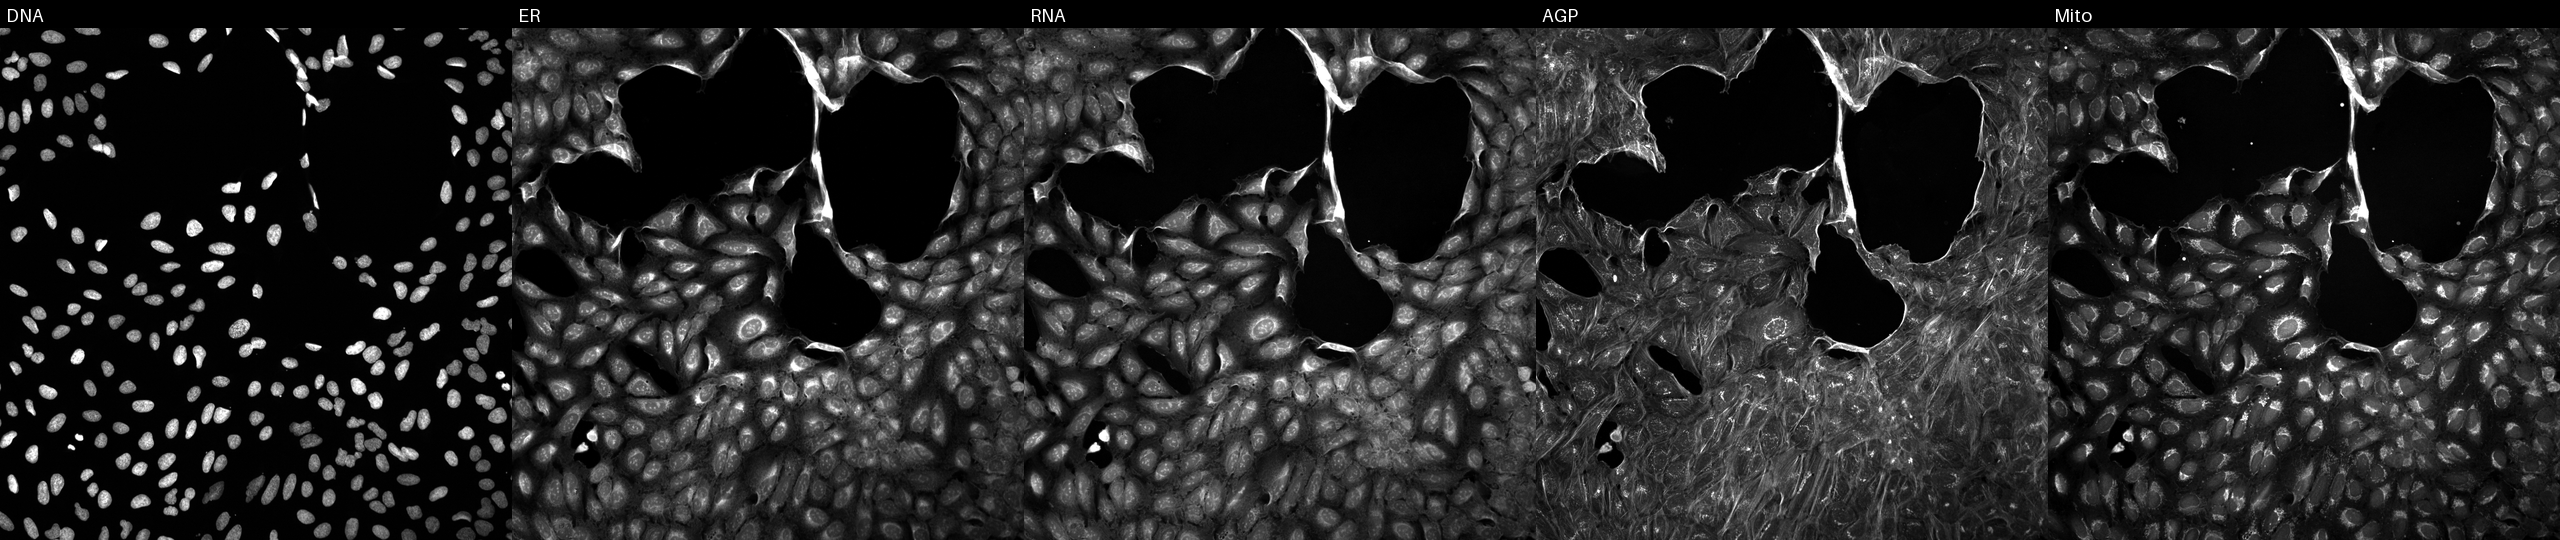
U2OS cells, Cell Painting assay, perturbed with a small-molecule compound (InChIKey LXANPKRCLVQAOG-UHFFFAOYSA-N) (JUMP id JCP2022_052259). Panels show, left to right, DNA, ER, RNA, AGP, and Mito. Each panel is percentile-stretched 16-bit fluorescence. Source 5, plate ACPJUM051, well N18.